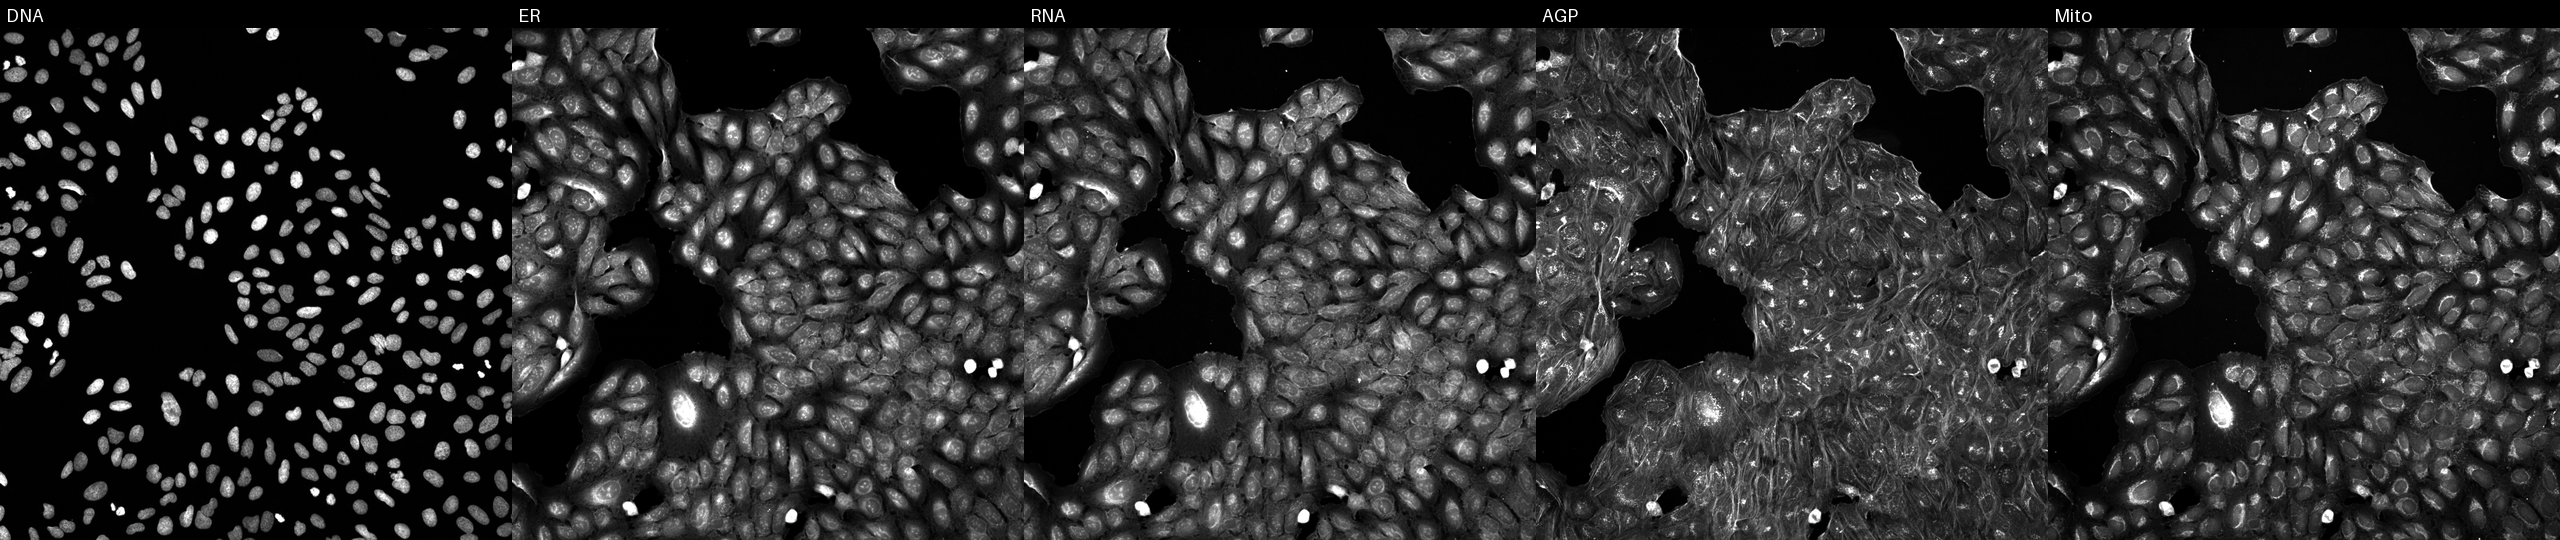
The five panels, left to right, show DNA, ER, RNA, AGP, and Mito. U2OS osteosarcoma cells treated with a small-molecule compound (InChIKey UXZCOPQQCZITQN-UHFFFAOYSA-N). Cell Painting assay, JUMP-CP dataset.